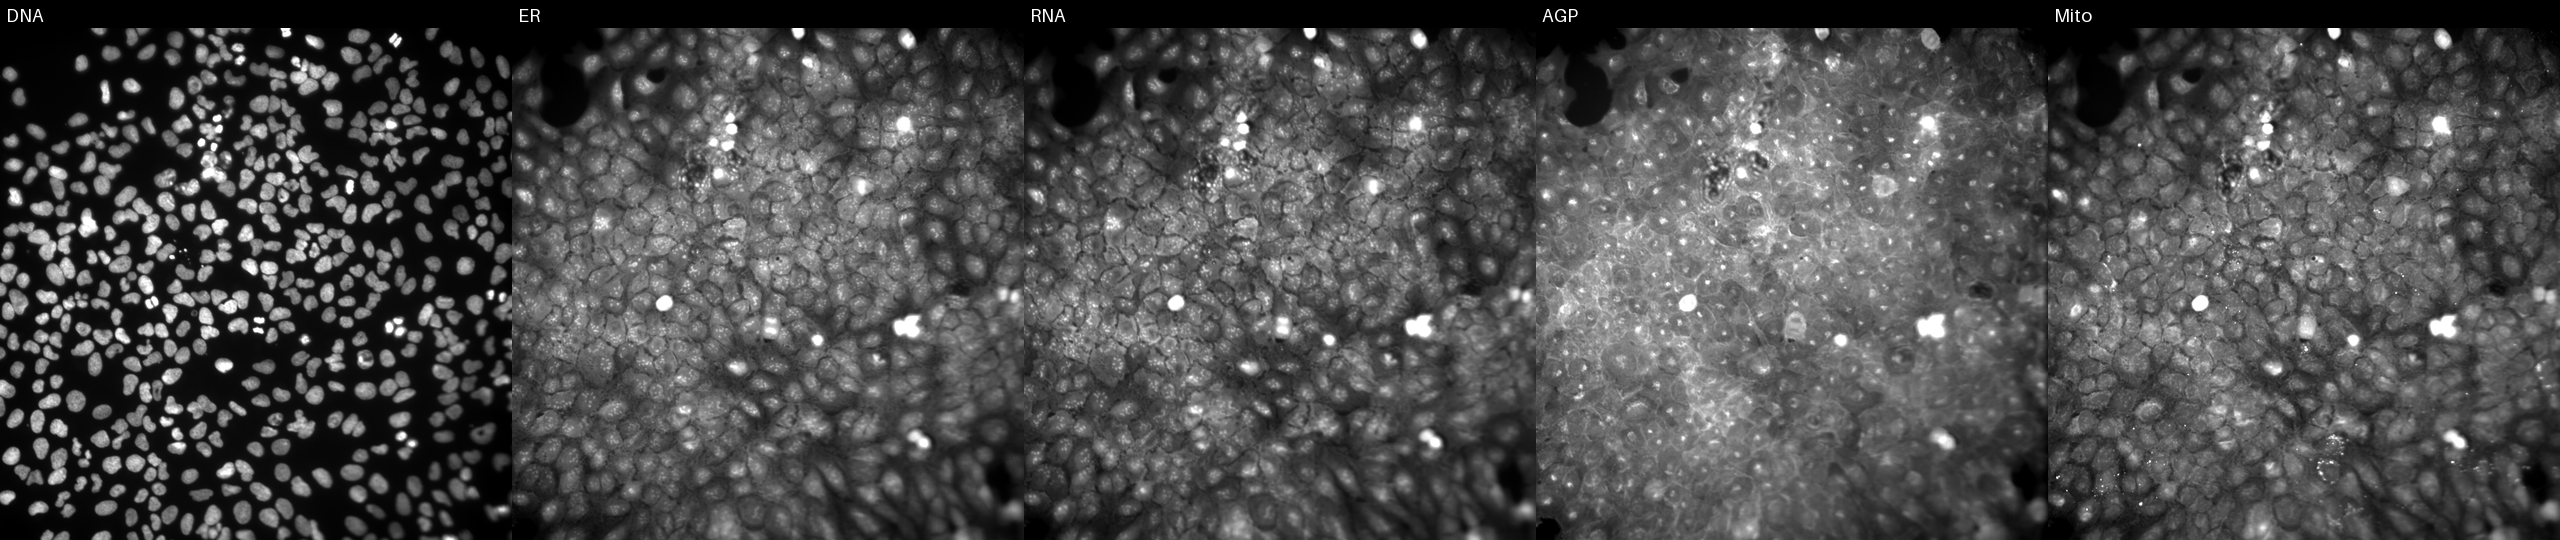
High-content fluorescence microscopy (Cell Painting). Cell line: U2OS. Perturbation: perturbed with a small-molecule compound (InChIKey OBGZLTPFDLCXFT-UHFFFAOYSA-N) (JUMP id JCP2022_062684). Panels show, left to right, Hoechst 33342, concanavalin A, SYTO 14, phalloidin and WGA, MitoTracker.